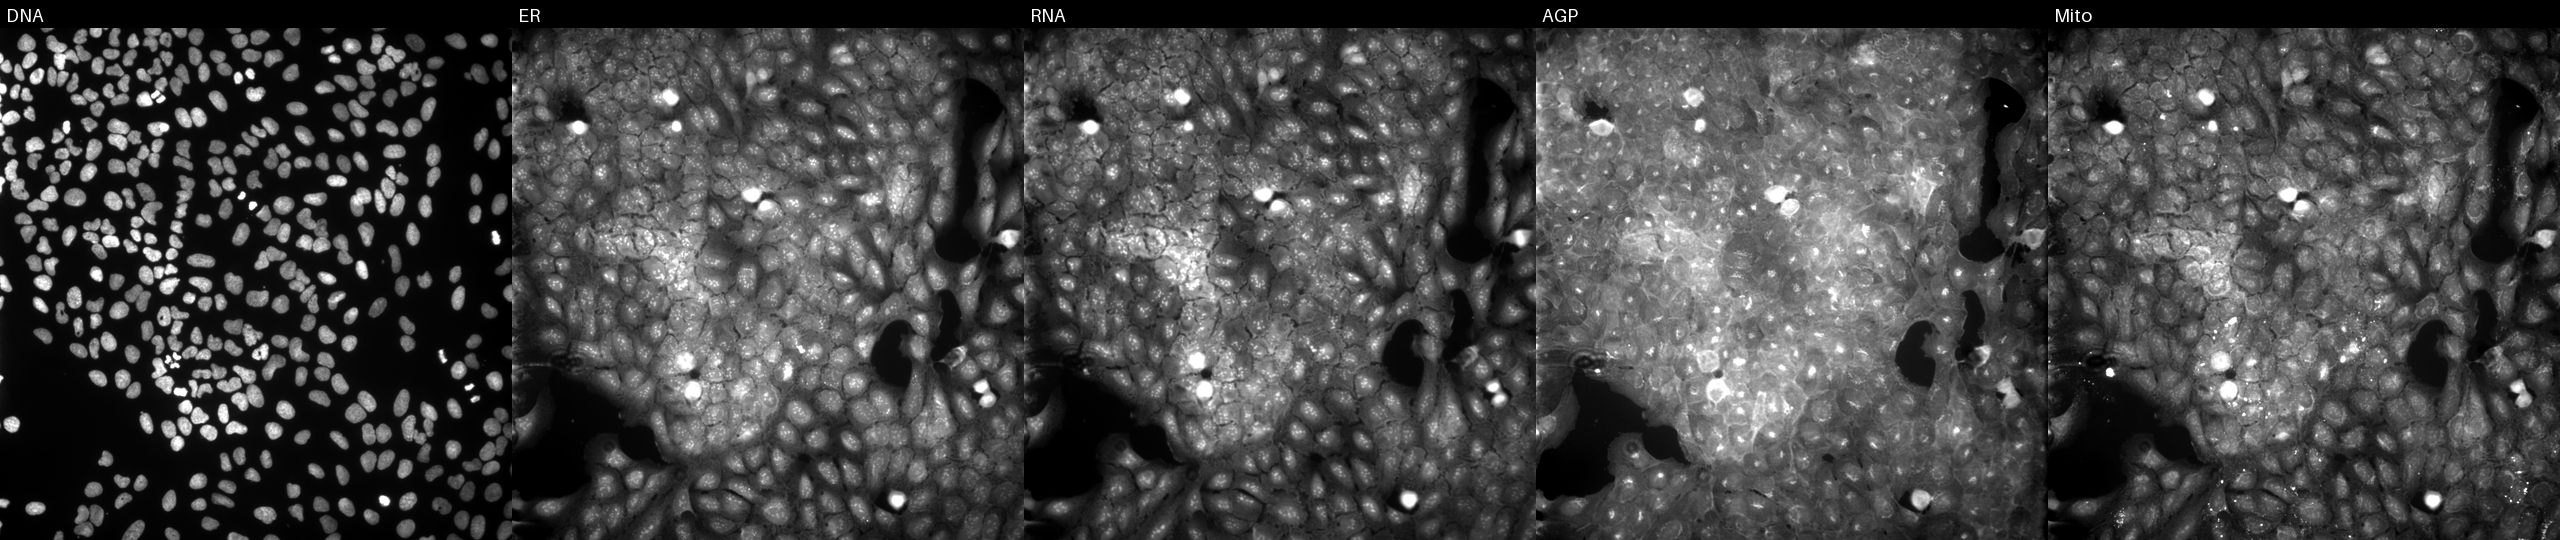
The five panels, left to right, show DNA (nuclei); ER (endoplasmic reticulum); RNA (nucleoli and cytoplasmic RNA); AGP (actin cytoskeleton, Golgi, and plasma membrane); Mito (mitochondria). U2OS osteosarcoma cells perturbed with a small-molecule compound. Cell Painting assay, JUMP-CP dataset.